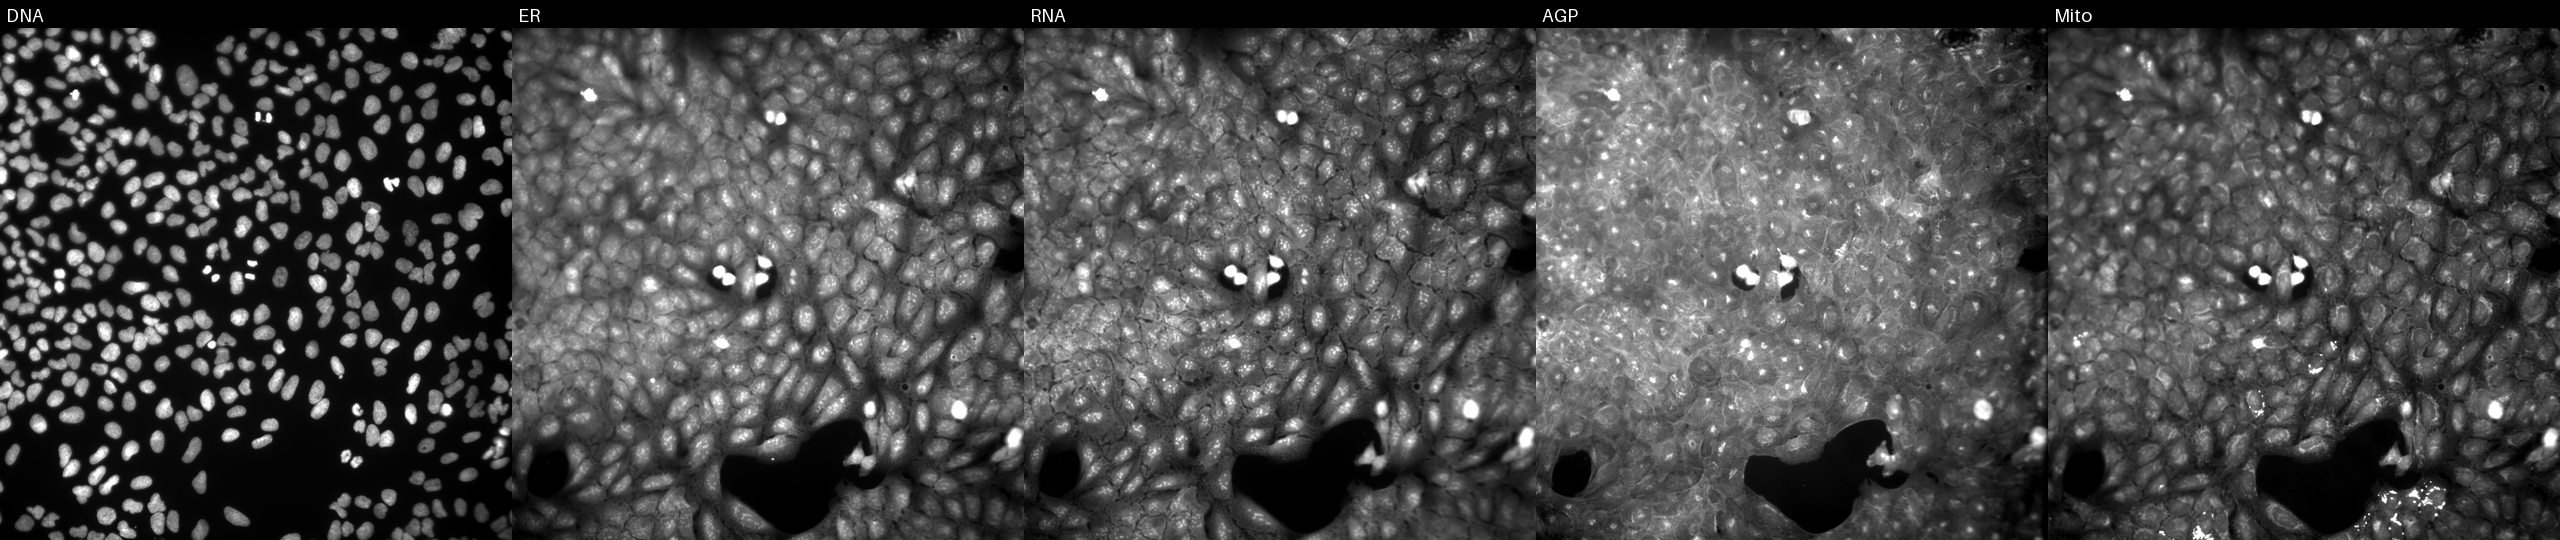
High-content fluorescence microscopy (Cell Painting). Cell line: U2OS. Perturbation: treated with DMSO vehicle only (negative control) (JUMP id JCP2022_033924). The five panels, left to right, show DNA (nuclei); ER (endoplasmic reticulum); RNA (nucleoli and cytoplasmic RNA); AGP (actin cytoskeleton, Golgi, and plasma membrane); Mito (mitochondria).